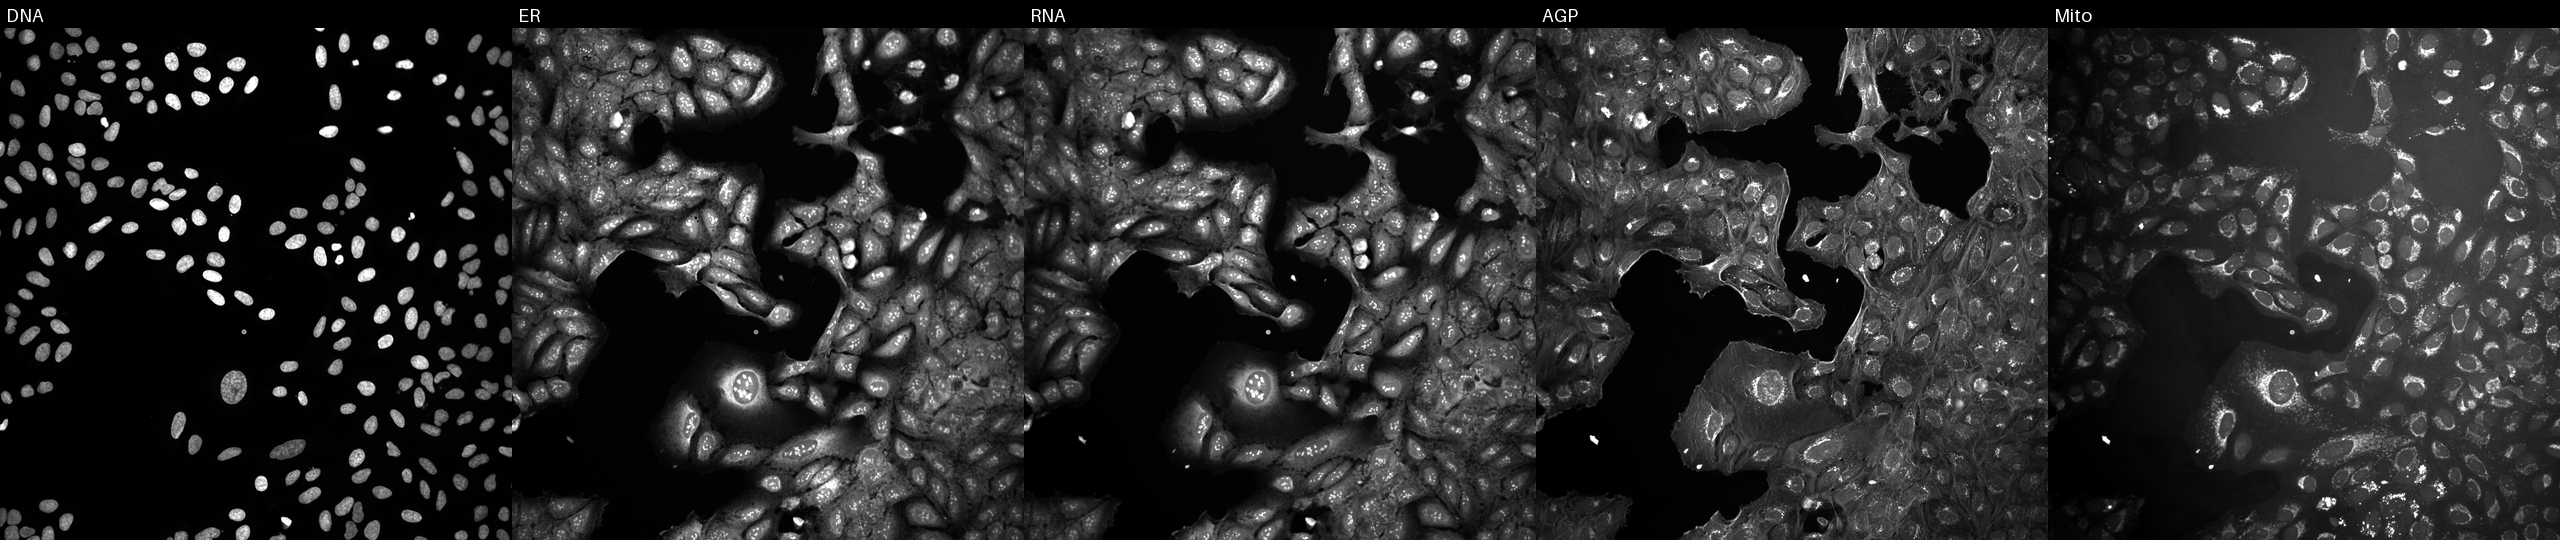
JUMP Cell Painting — COMPOUND plate. U2OS cells perturbed with a small-molecule compound (InChIKey OEQXHHNIVJGVJV-UHFFFAOYSA-N). The five panels, left to right, show Hoechst 33342, concanavalin A, SYTO 14, phalloidin and WGA, MitoTracker.